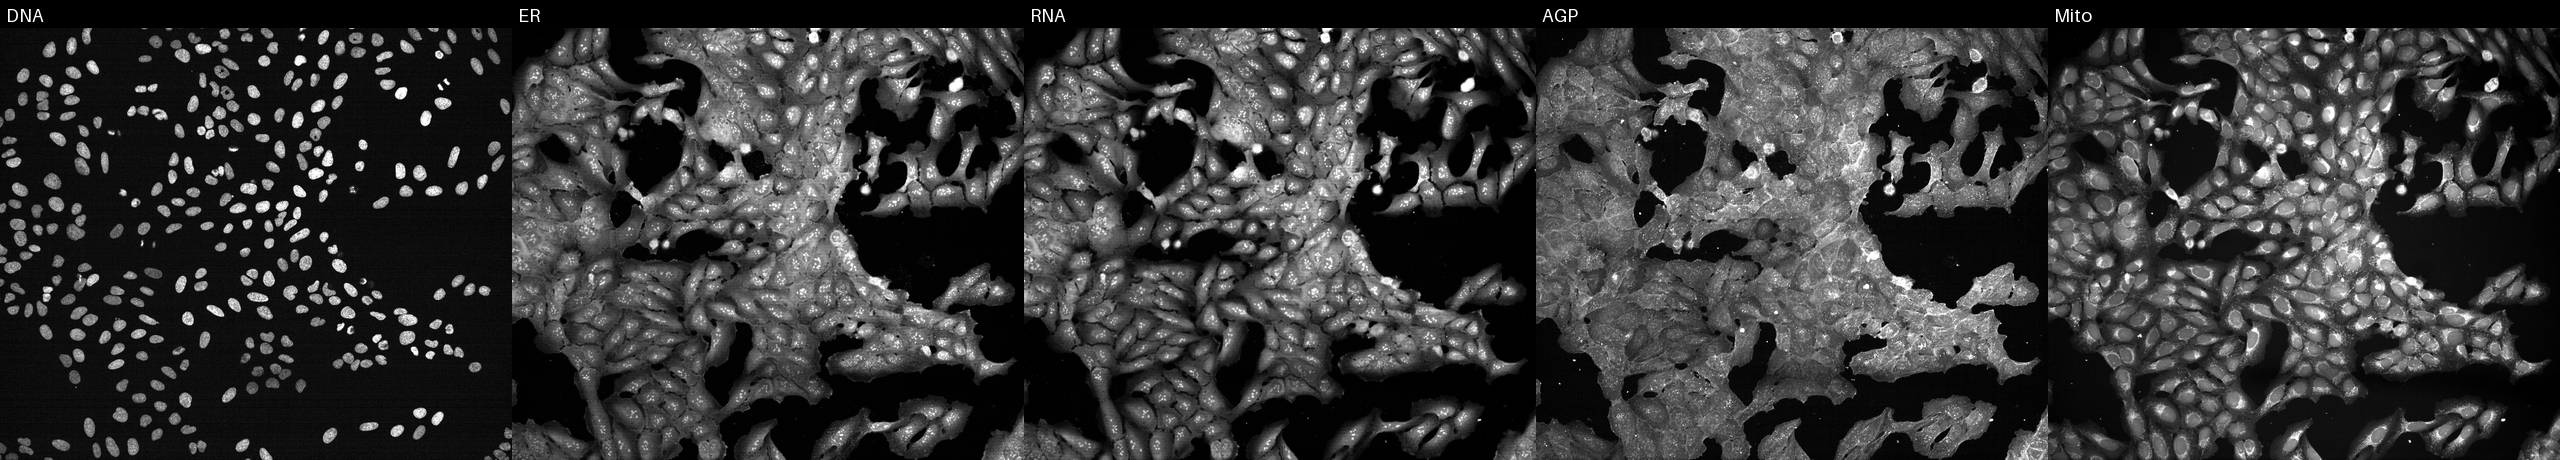
JUMP Cell Painting — TARGET2 plate. U2OS cells perturbed with a small-molecule compound (InChIKey QIHBWVVVRYYYRO-UHFFFAOYSA-N) (JUMP id JCP2022_073628). Channels (left→right): DNA, ER, RNA, AGP, and Mito.